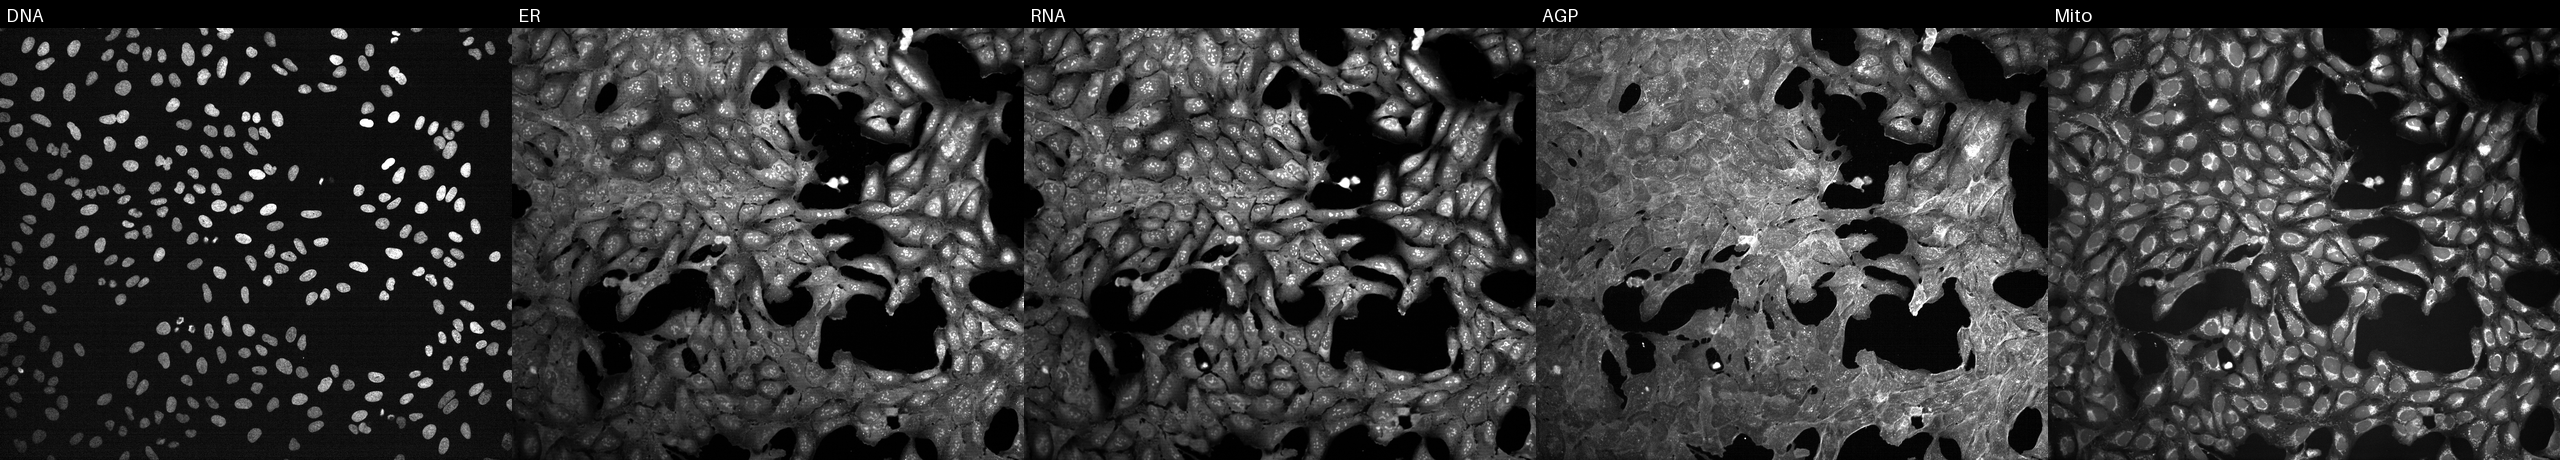
This image strip shows the five Cell Painting channels for a single field of U2OS cells exposed to a small-molecule compound (InChIKey YGSDEFSMJLZEOE-UHFFFAOYSA-N) (JUMP id JCP2022_108326). Channels (left→right): DNA (nuclei); ER (endoplasmic reticulum); RNA (nucleoli and cytoplasmic RNA); AGP (actin cytoskeleton, Golgi, and plasma membrane); Mito (mitochondria).